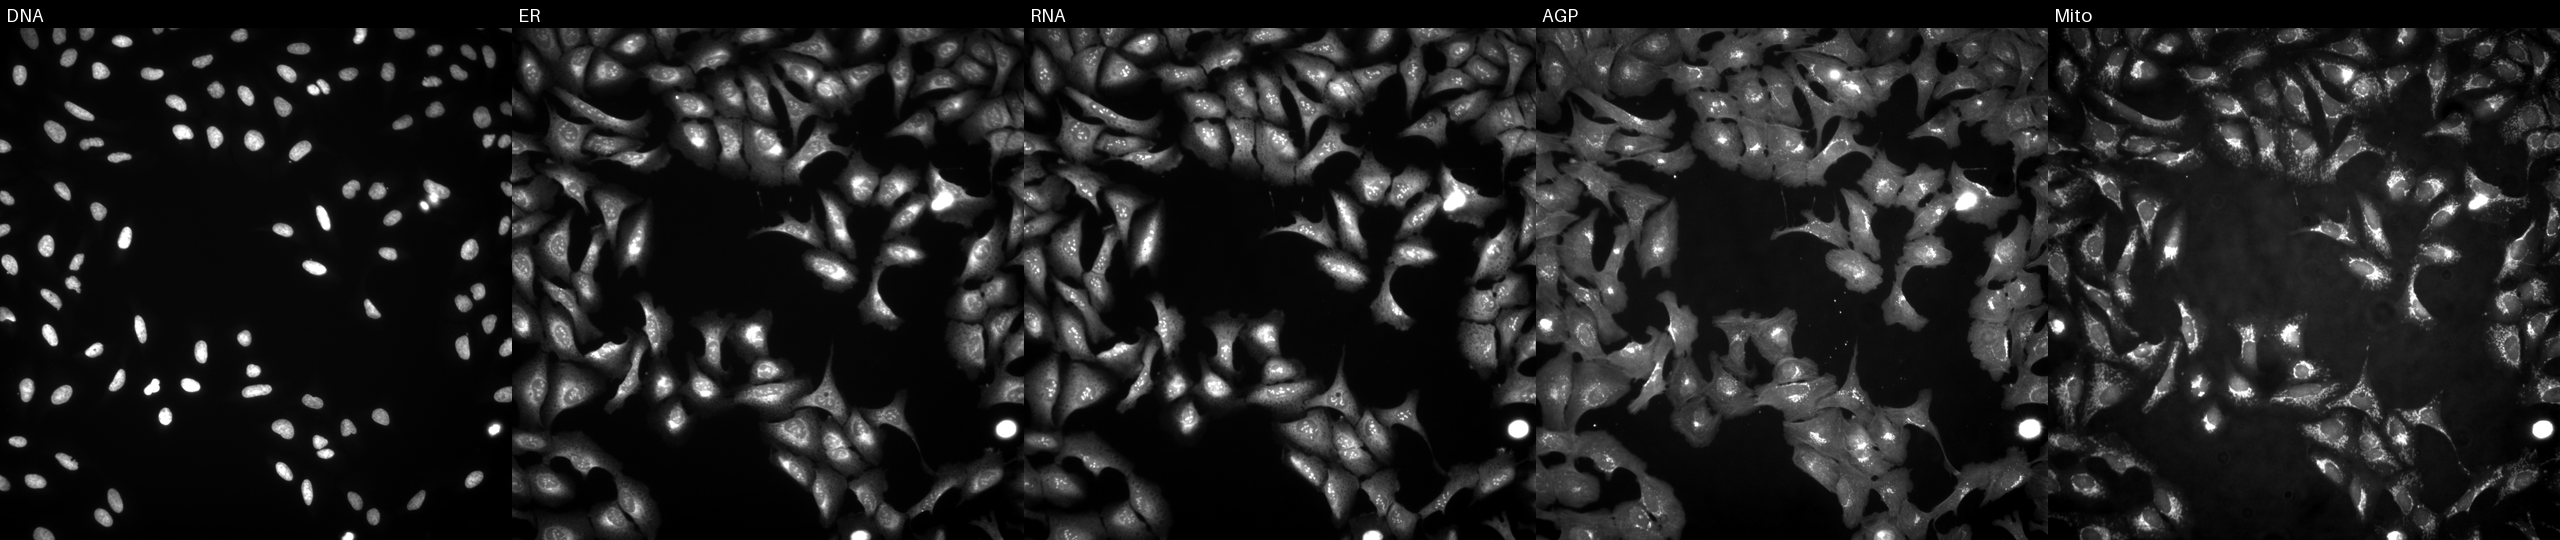
This image strip shows the five Cell Painting channels for a single field of U2OS cells with TMEM230 overexpressed (ORF). Channels (left→right): DNA, ER, RNA, AGP, and Mito. Source 4, plate BR00123509, well D17.